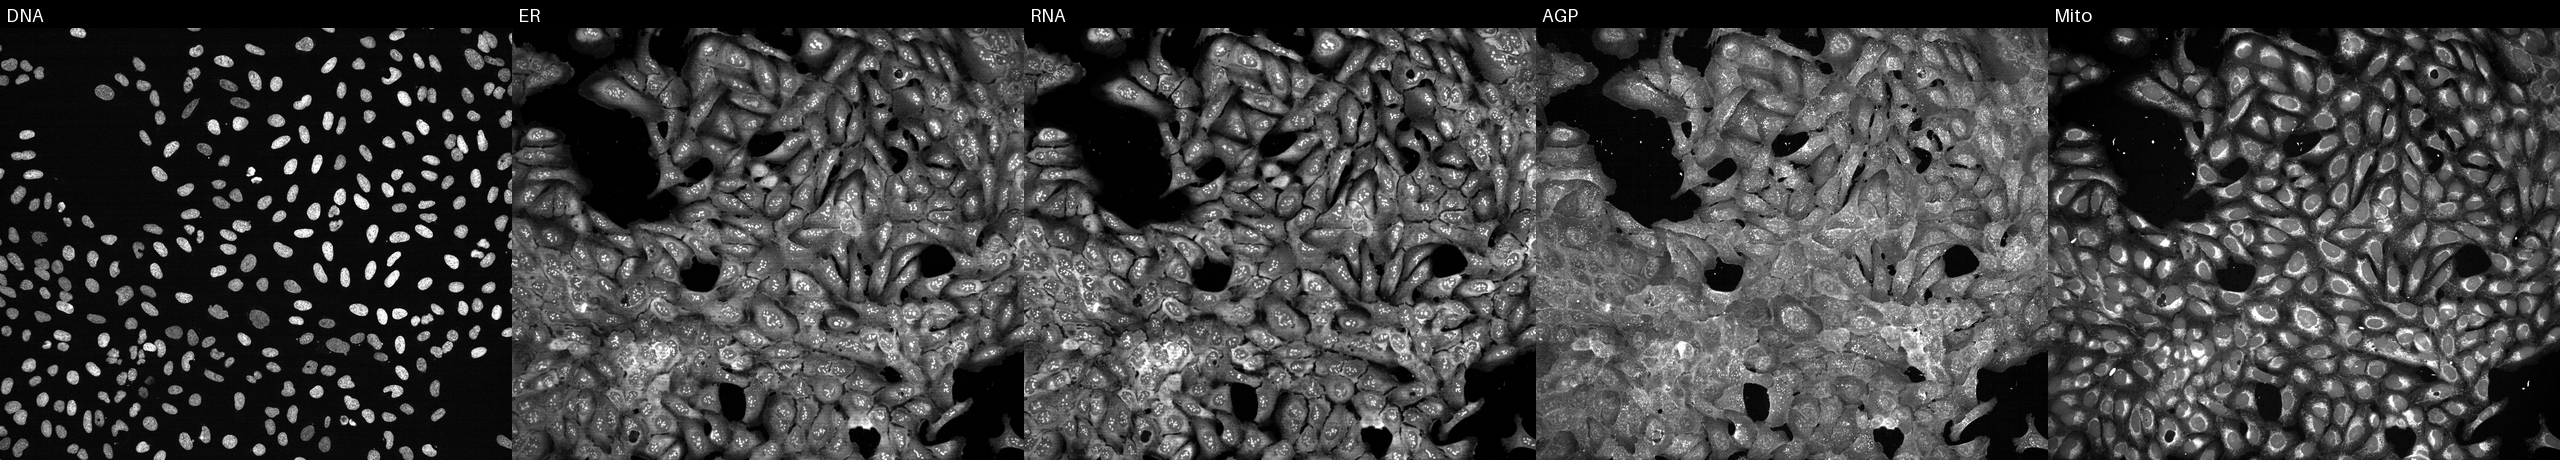
JUMP Cell Painting — CRISPR plate. U2OS cells following CRISPR knockout of NOX3 (JUMP id JCP2022_804646). Panels show, left to right, Hoechst 33342, concanavalin A, SYTO 14, phalloidin and WGA, MitoTracker.